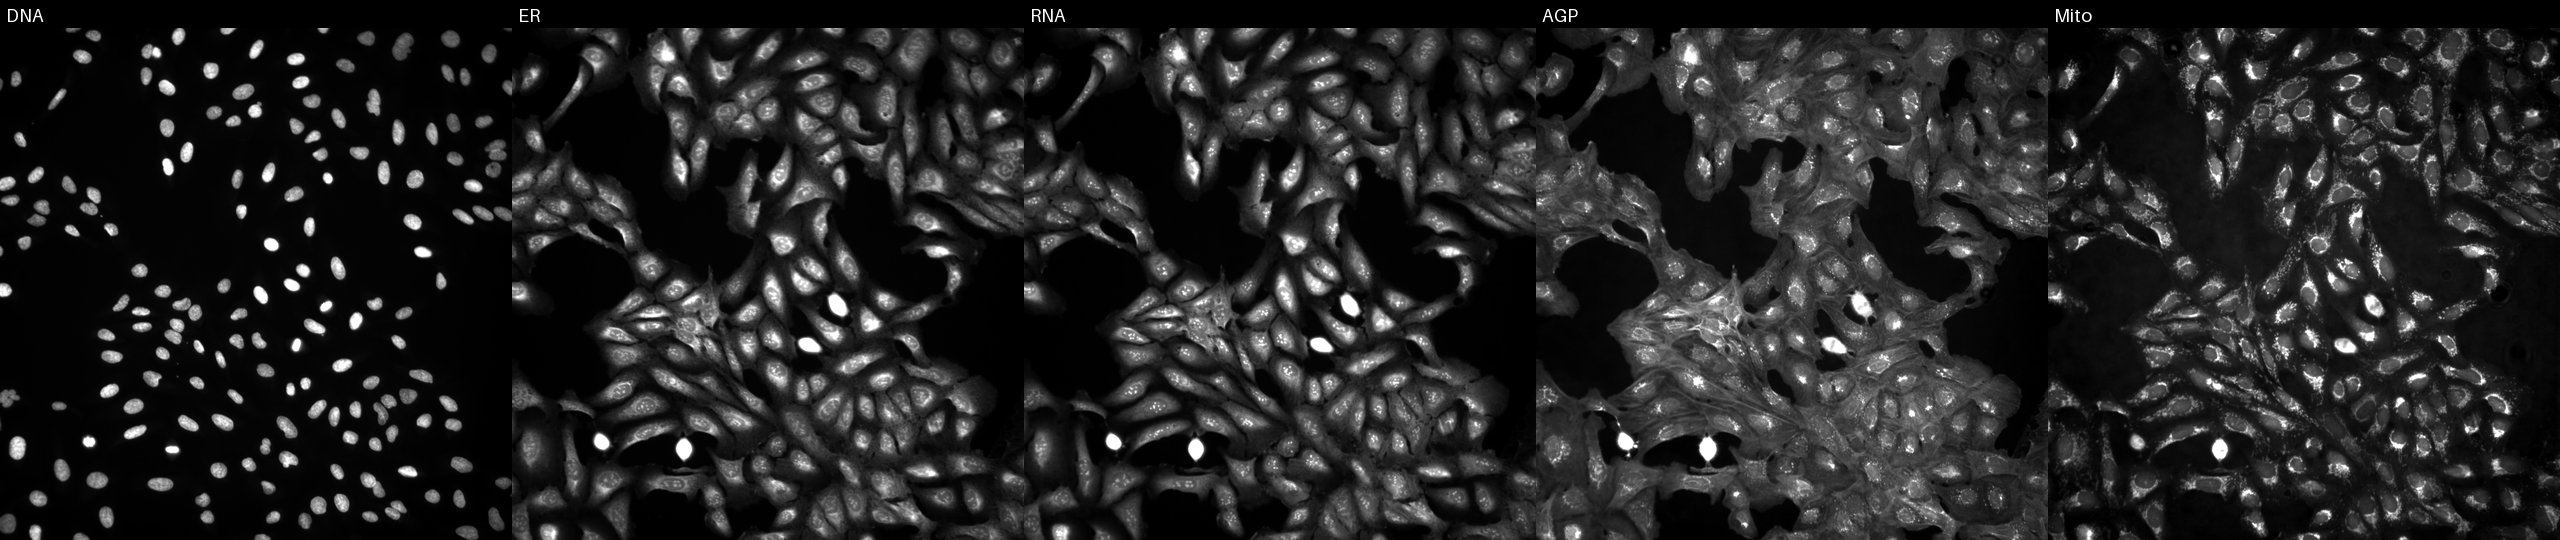
U2OS cells, Cell Painting assay, untreated (empty-well control) (JUMP id JCP2022_999999). Channels (left→right): DNA, ER, RNA, AGP, and Mito. Each panel is percentile-stretched 16-bit fluorescence. Source 4, plate BR00124793, well B16.